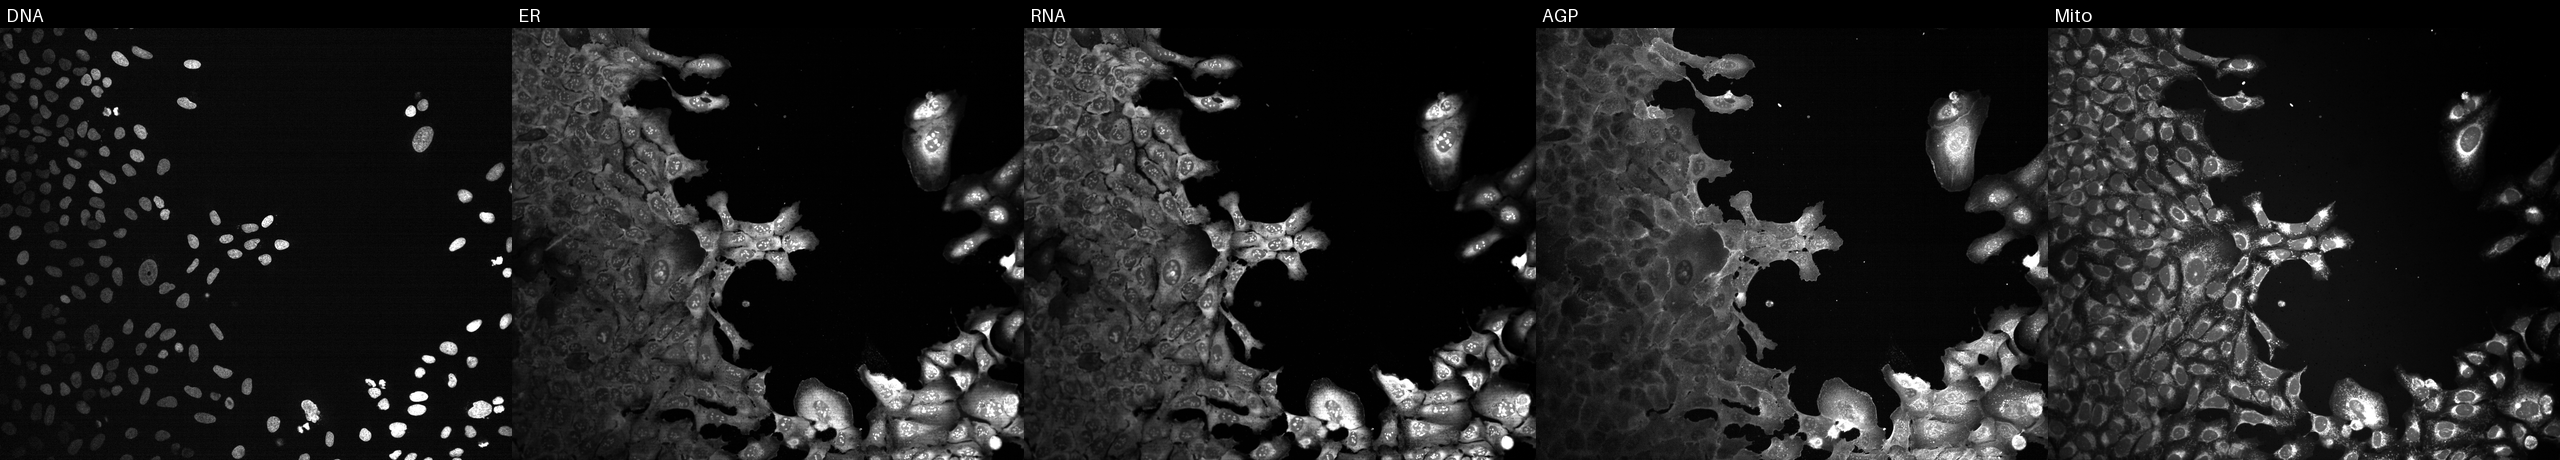
U2OS cells, Cell Painting assay, with a non-targeting CRISPR guide (negative control). Panels show, left to right, DNA, ER, RNA, AGP, and Mito. Each panel is percentile-stretched 16-bit fluorescence. Source 13, plate CP-CC9-R6-19, well A02.